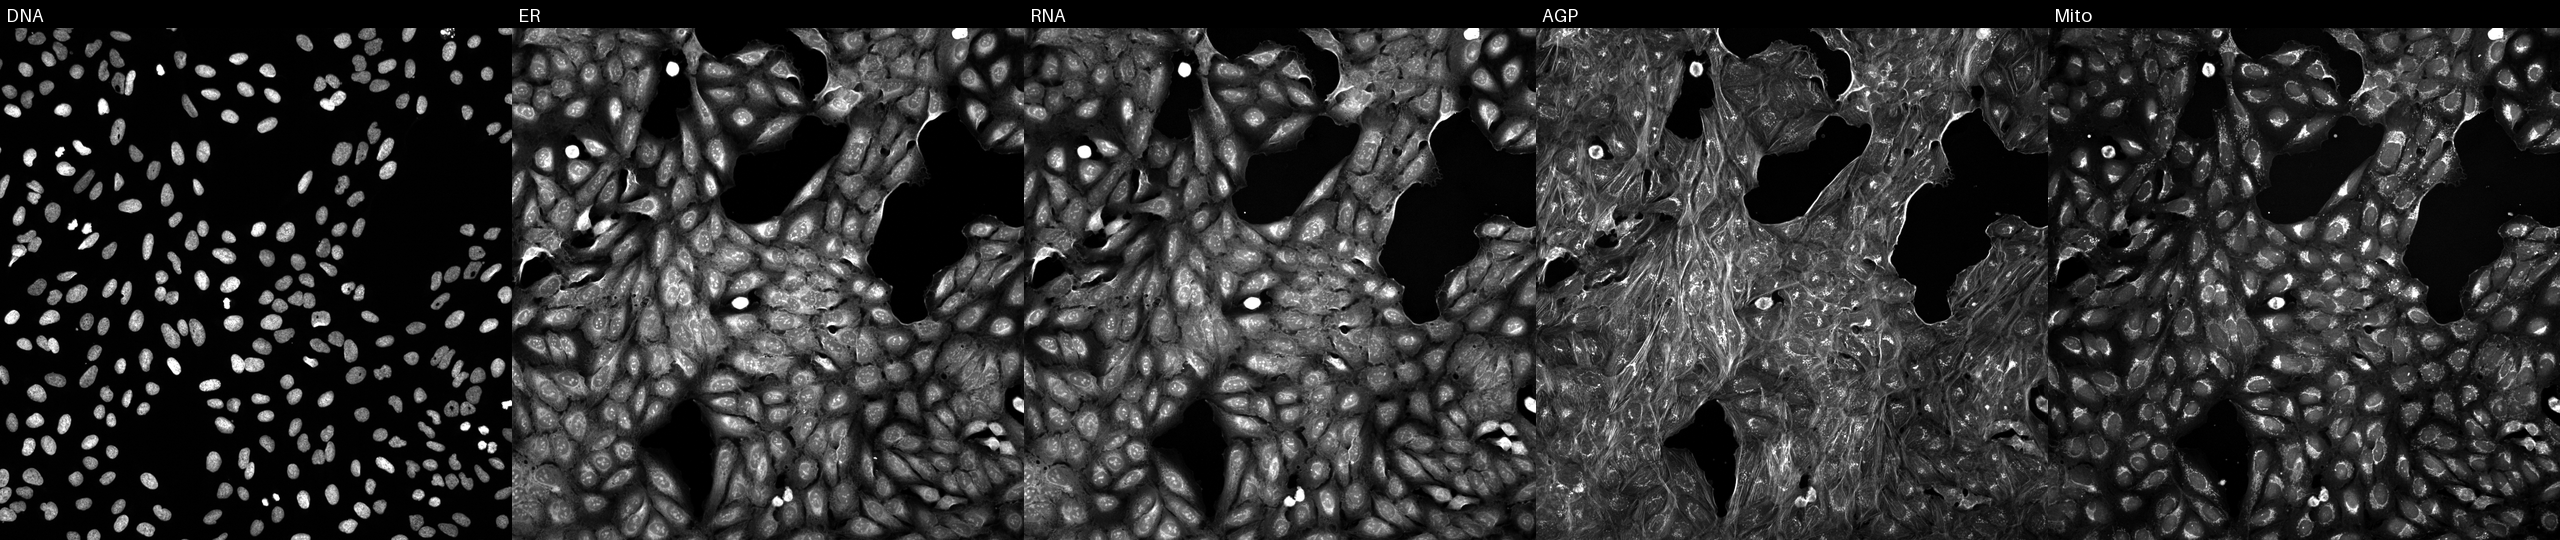
Five-channel Cell Painting image of U2OS cells treated with a small-molecule compound (InChIKey PMATZTZNYRCHOR-UHFFFAOYSA-N). The five panels, left to right, show Hoechst 33342, concanavalin A, SYTO 14, phalloidin and WGA, MitoTracker. Source 5, plate ACPJUM051, well L04.